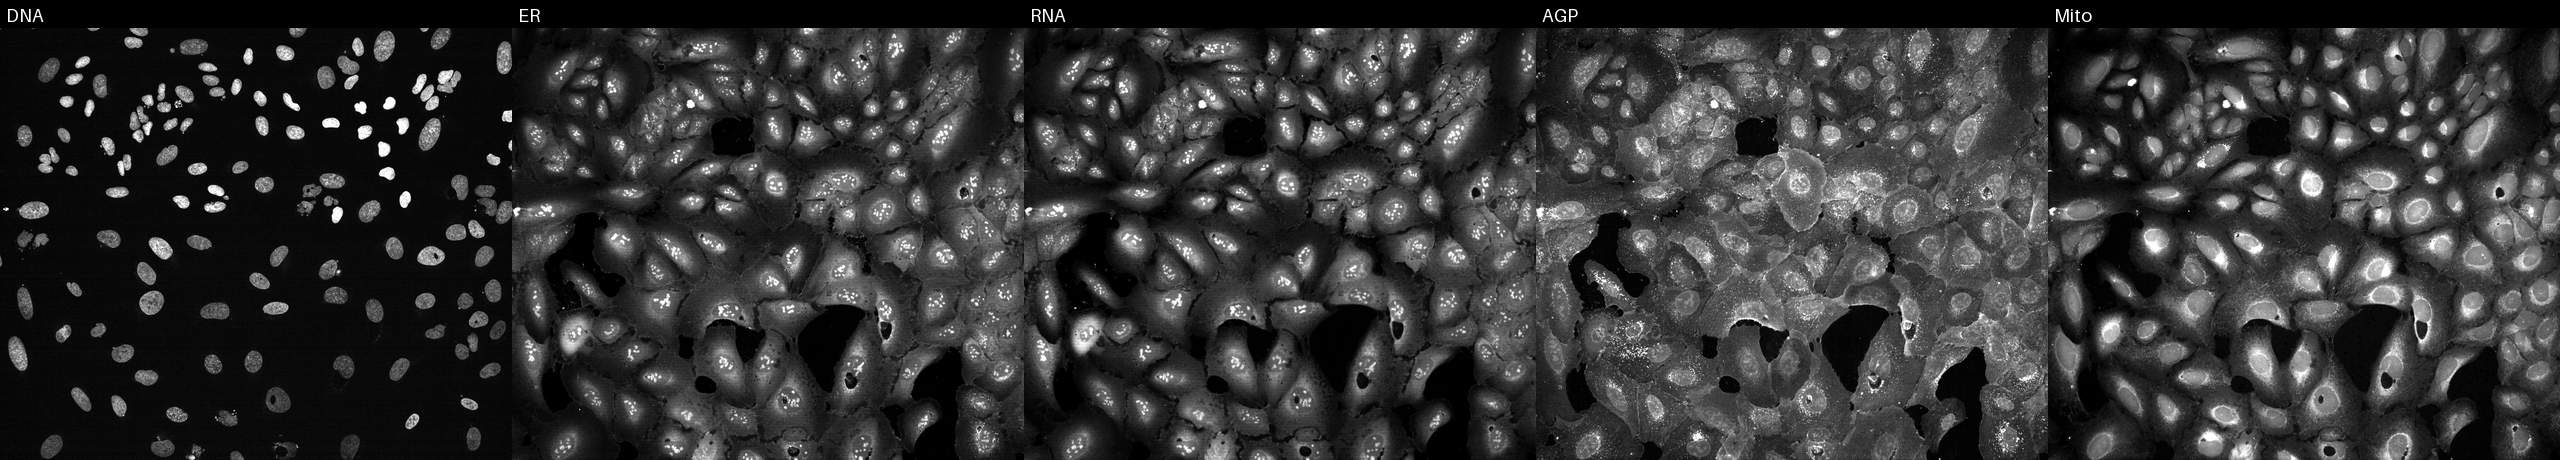
High-content fluorescence microscopy (Cell Painting). Cell line: U2OS. Perturbation: CRISPR-edited to disrupt DNA2. Panels show, left to right, DNA (nuclei); ER (endoplasmic reticulum); RNA (nucleoli and cytoplasmic RNA); AGP (actin cytoskeleton, Golgi, and plasma membrane); Mito (mitochondria). Source 13, plate CP-CC9-R1-01, well F14.